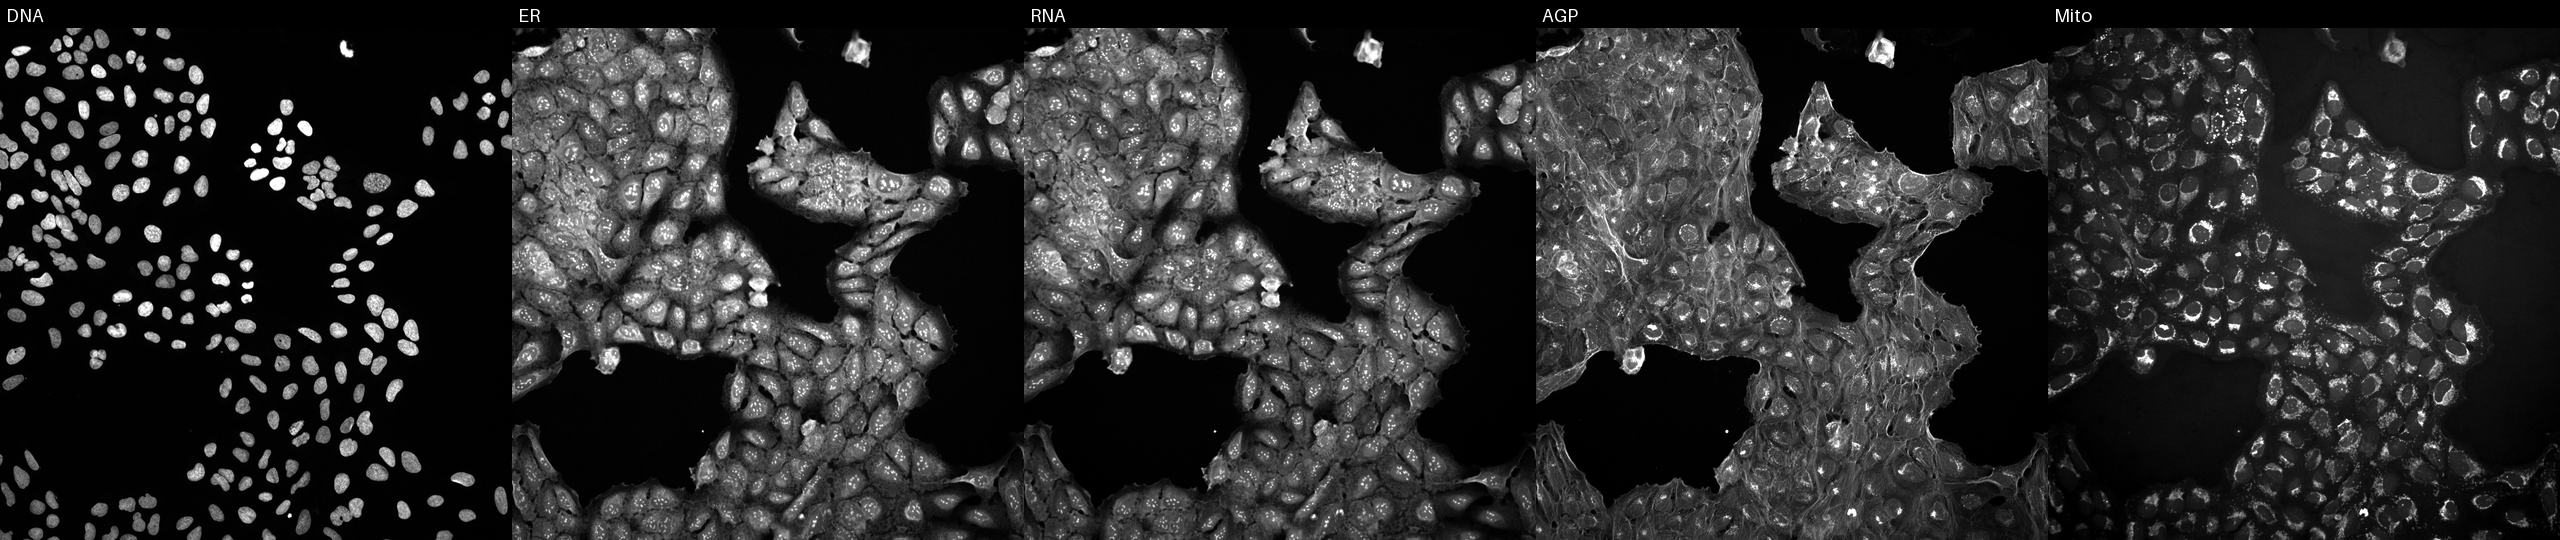
JUMP Cell Painting — COMPOUND plate. U2OS cells in an empty control well (no perturbation). From left to right: Hoechst 33342, concanavalin A, SYTO 14, phalloidin and WGA, MitoTracker. Source 10, plate Dest210531-152149, well L04.